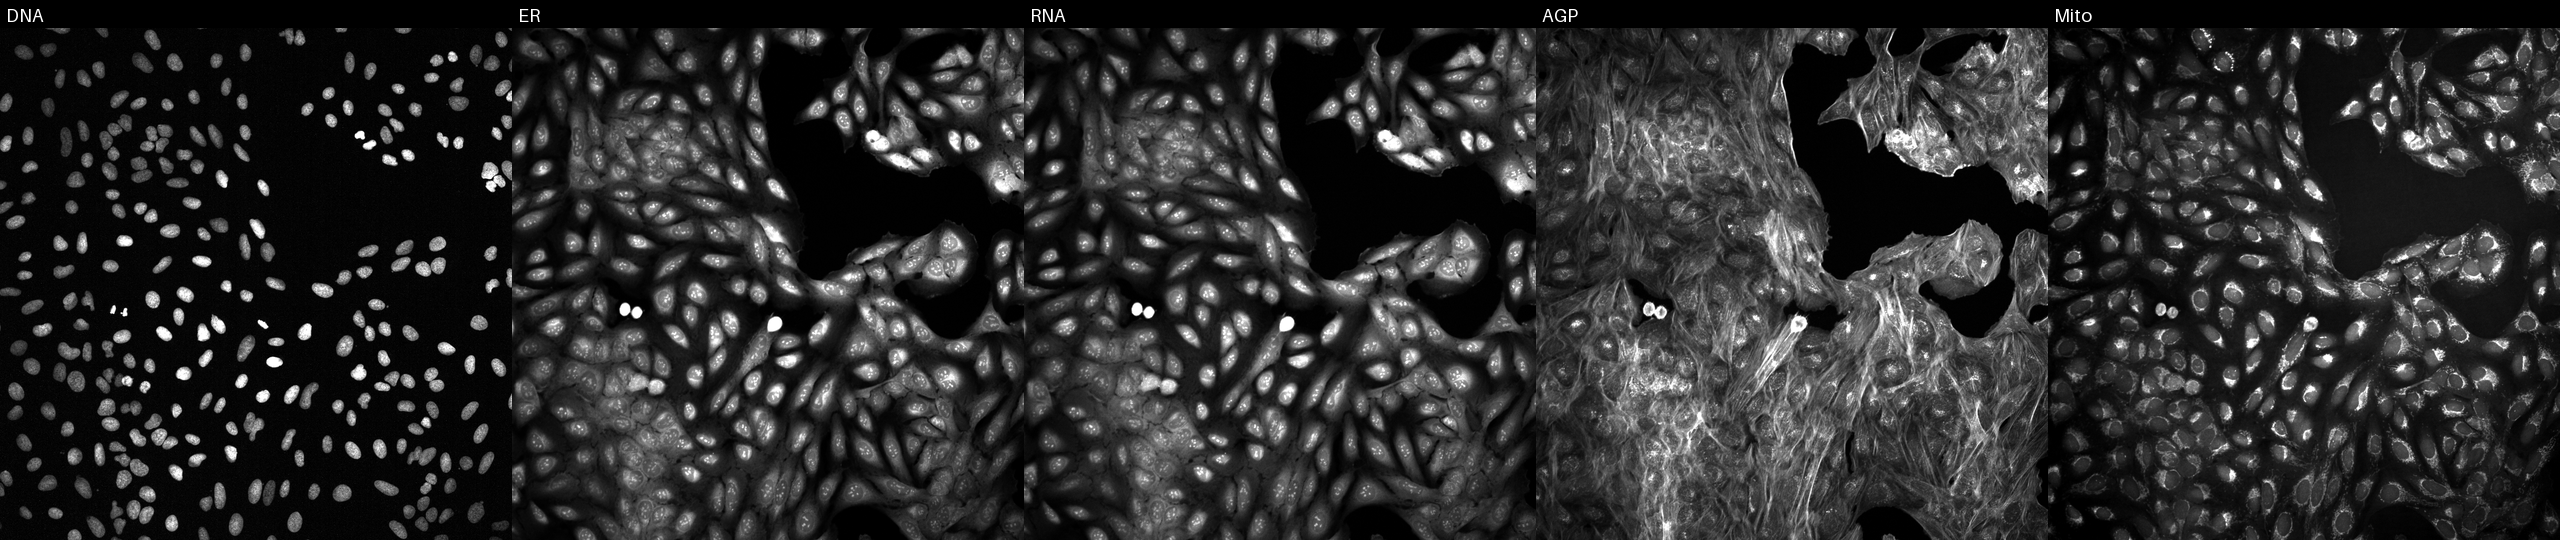
U2OS cells, Cell Painting assay, with an unidentified perturbation (not annotated in JUMP metadata). Panels show, left to right, DNA (nuclei); ER (endoplasmic reticulum); RNA (nucleoli and cytoplasmic RNA); AGP (actin cytoskeleton, Golgi, and plasma membrane); Mito (mitochondria). Each panel is percentile-stretched 16-bit fluorescence. Source 2, plate 1053601763, well H21.